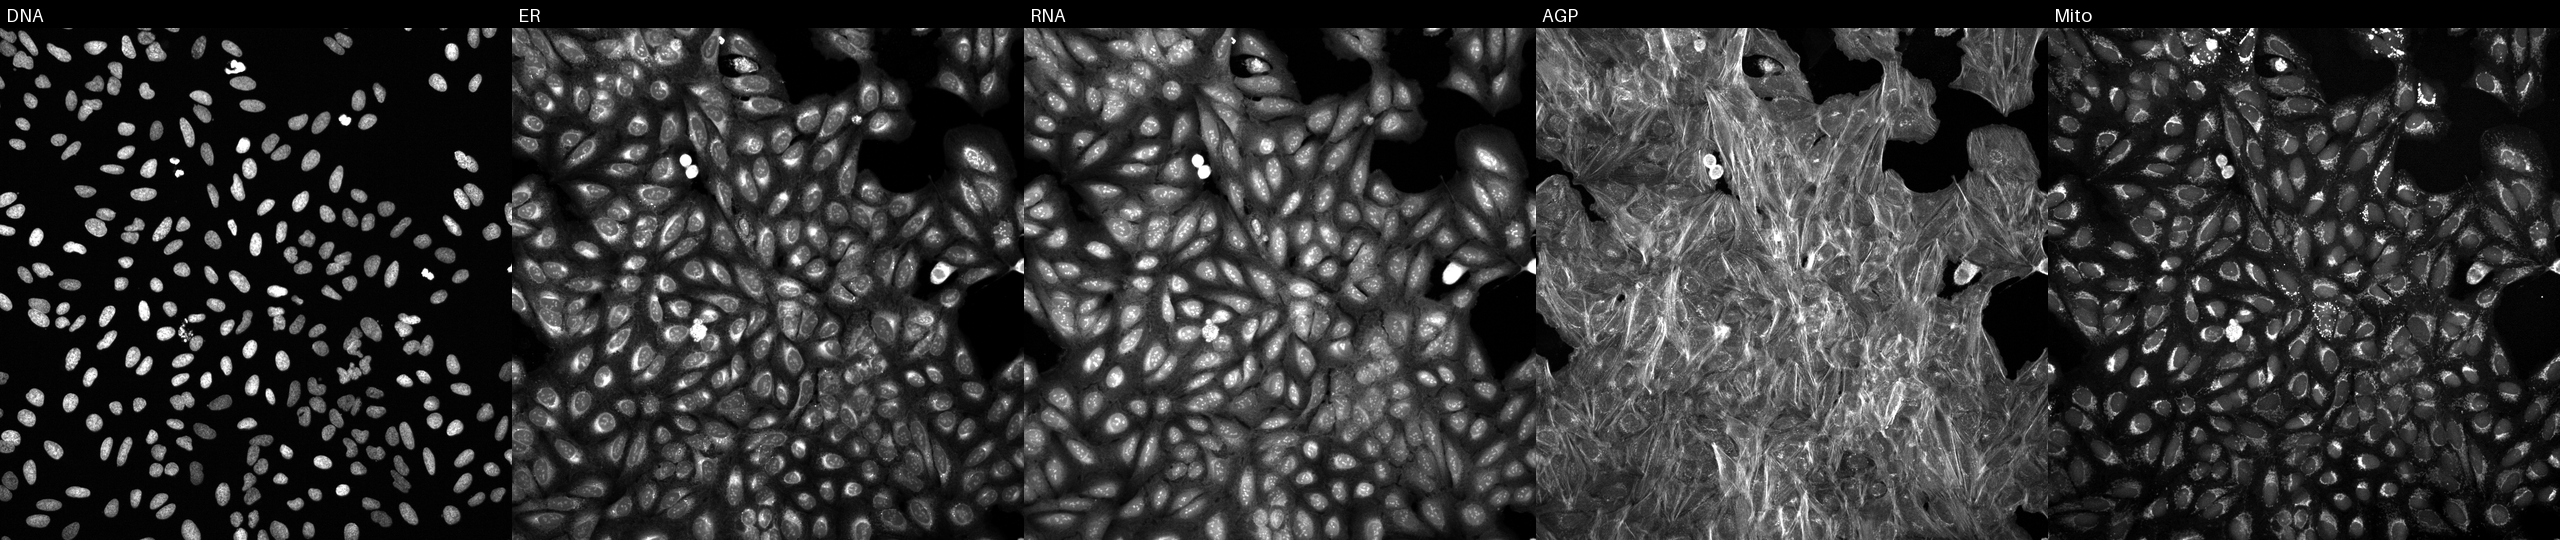
High-content fluorescence microscopy (Cell Painting). Cell line: U2OS. Perturbation: perturbed with a small-molecule compound (InChIKey BWASBBCICFCMRP-UHFFFAOYSA-N) (JUMP id JCP2022_009050). From left to right: Hoechst 33342, concanavalin A, SYTO 14, phalloidin and WGA, MitoTracker. Source 6, plate 110000293083, well E18.